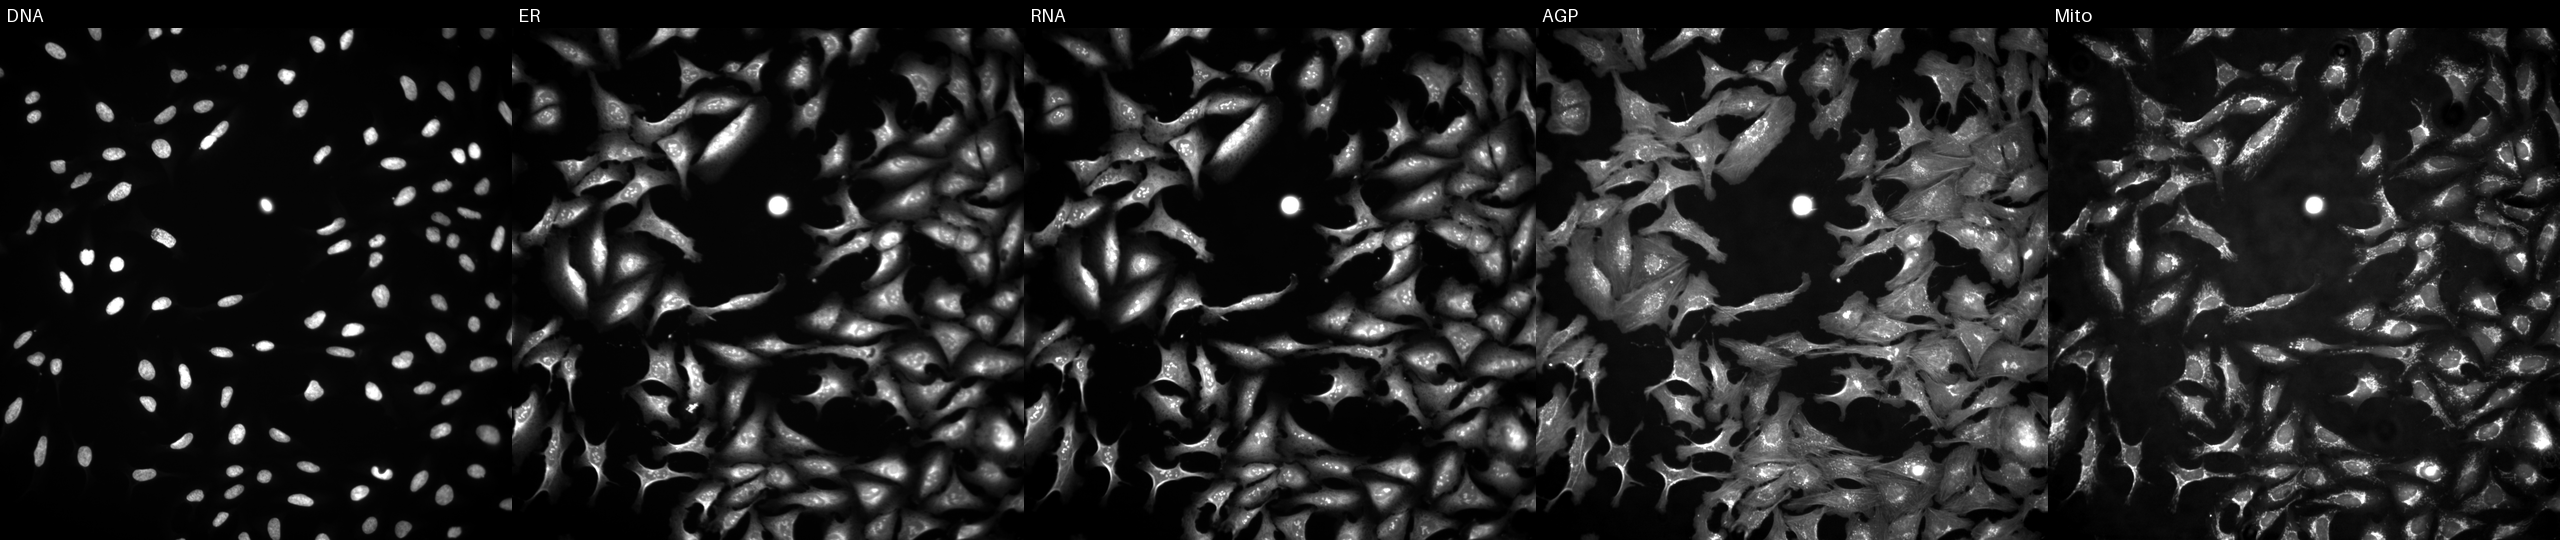
High-content fluorescence microscopy (Cell Painting). Cell line: U2OS. Perturbation: in an empty control well (no perturbation). Channels (left→right): Hoechst 33342, concanavalin A, SYTO 14, phalloidin and WGA, MitoTracker.